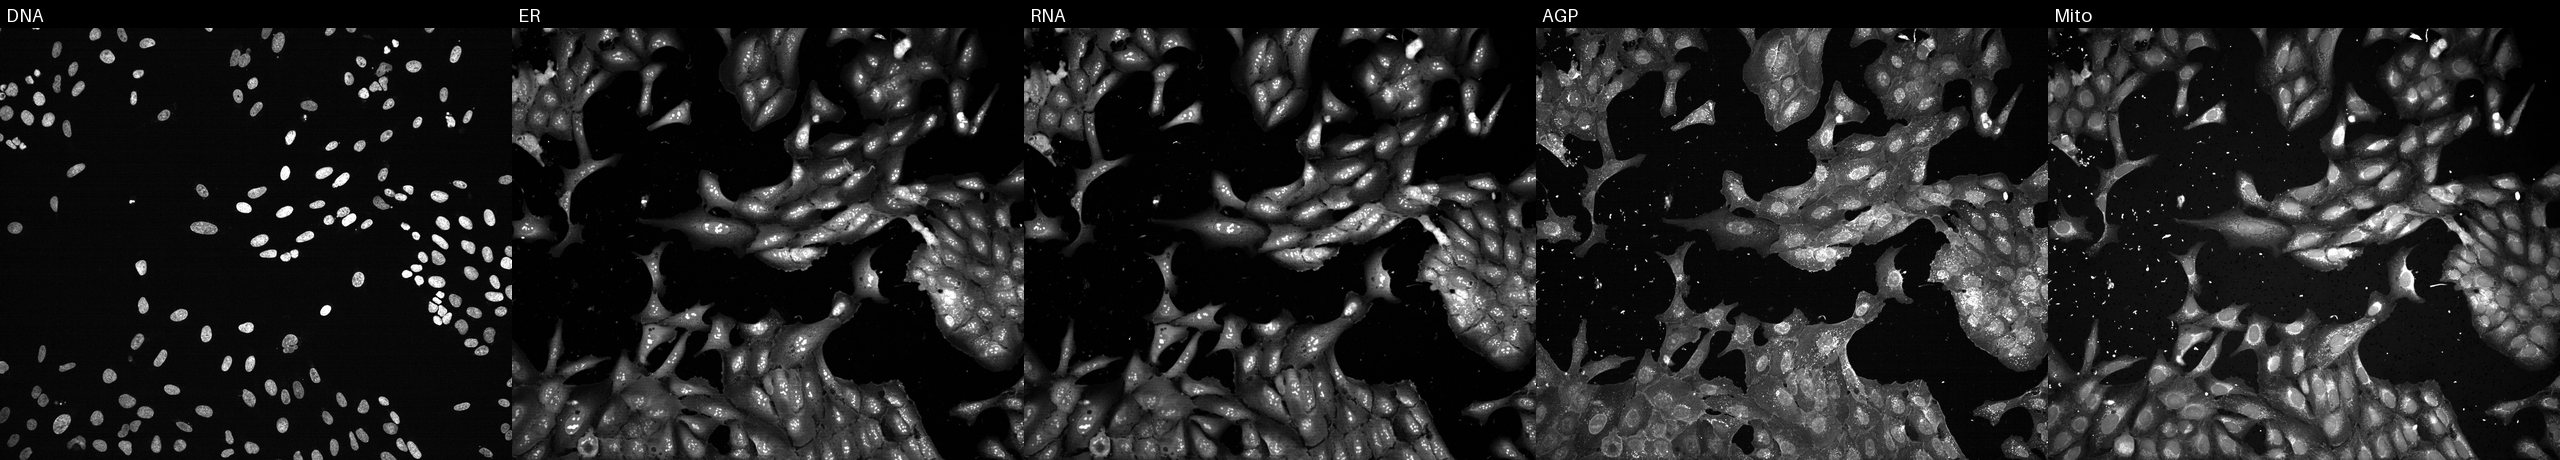
This image strip shows the five Cell Painting channels for a single field of U2OS cells CRISPR-edited to disrupt SLC24A2 (JUMP id JCP2022_806435). Panels show, left to right, Hoechst 33342, concanavalin A, SYTO 14, phalloidin and WGA, MitoTracker.